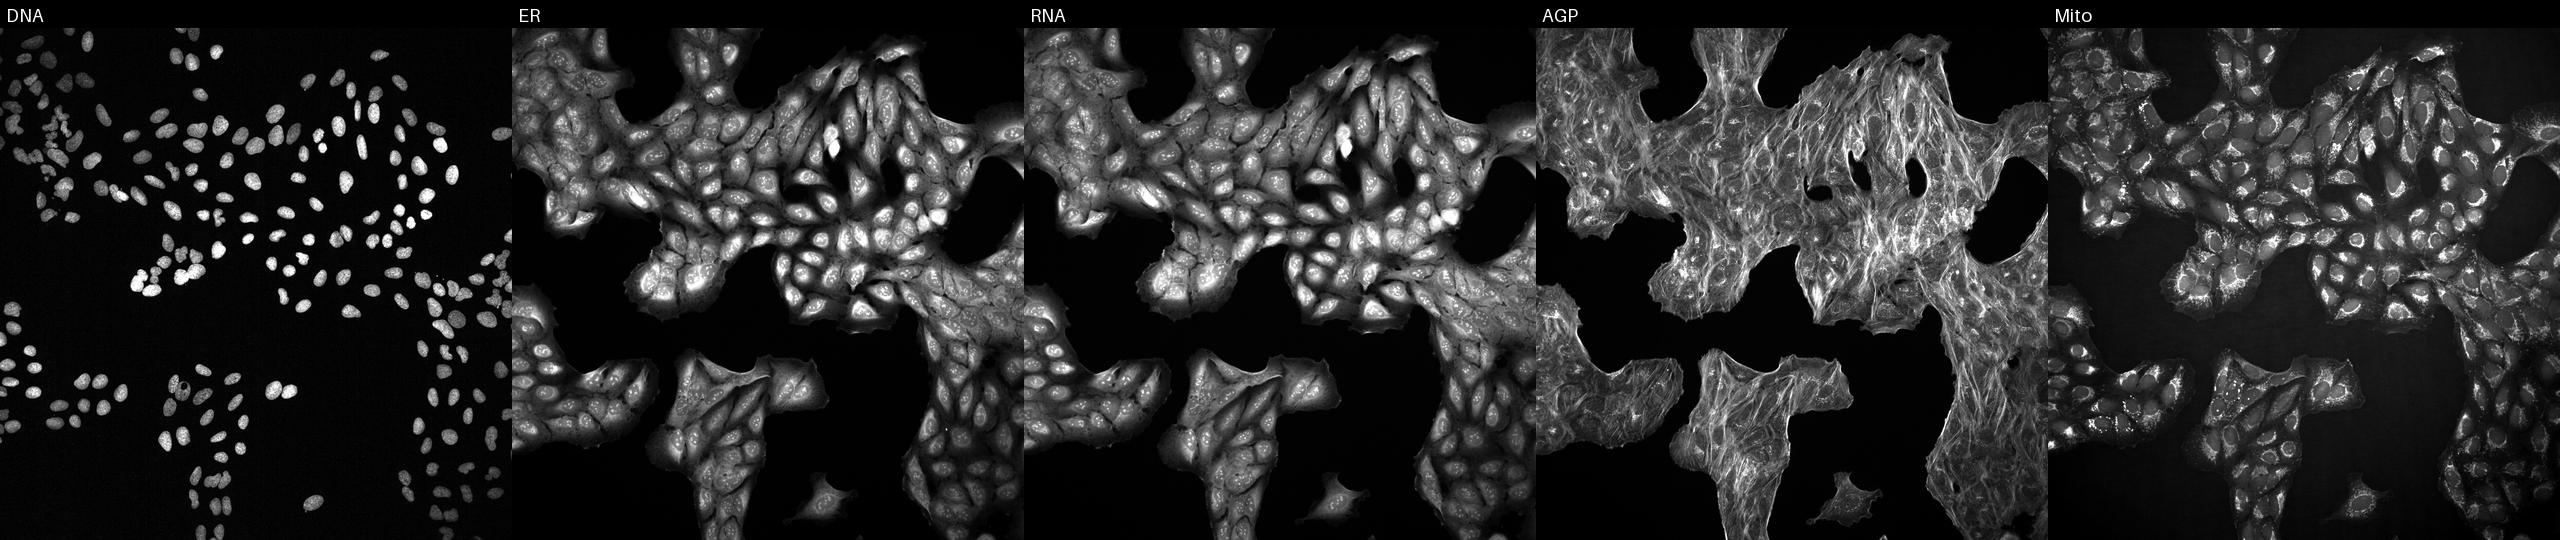
The five panels, left to right, show Hoechst 33342, concanavalin A, SYTO 14, phalloidin and WGA, MitoTracker. U2OS osteosarcoma cells with an unidentified perturbation (not annotated in JUMP metadata). Cell Painting assay, JUMP-CP dataset.